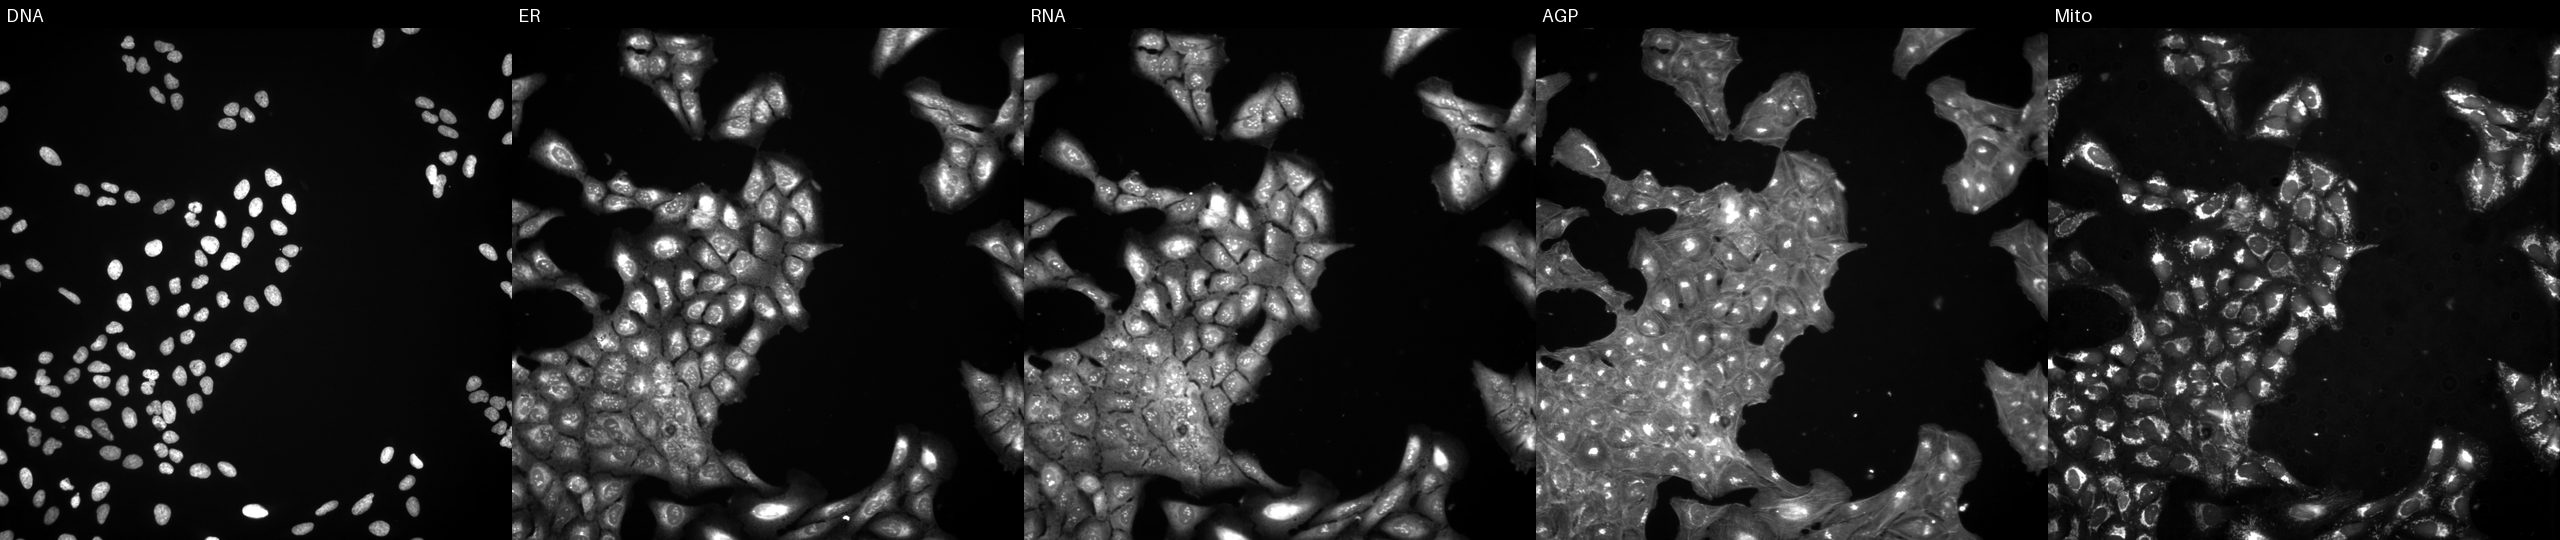
This image strip shows the five Cell Painting channels for a single field of U2OS cells treated with DMSO vehicle only (negative control) (JUMP id JCP2022_033924). The five panels, left to right, show DNA (nuclei); ER (endoplasmic reticulum); RNA (nucleoli and cytoplasmic RNA); AGP (actin cytoskeleton, Golgi, and plasma membrane); Mito (mitochondria). Source 3, plate JCPQC052, well L23.